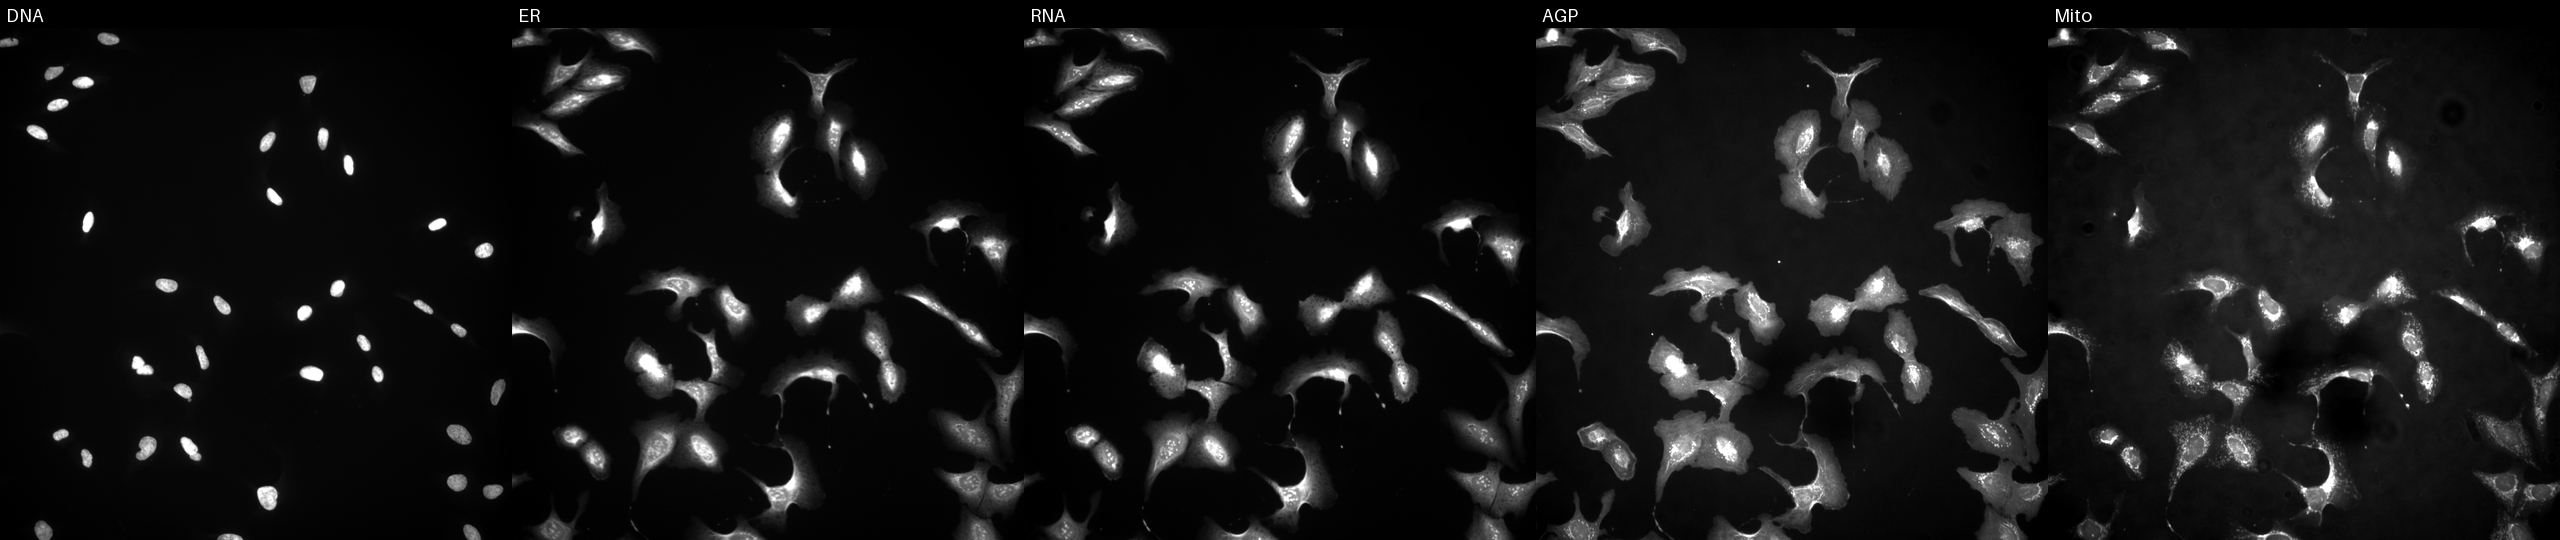
JUMP Cell Painting — ORF plate. U2OS cells overexpressing TEX261 via ORF transduction (JUMP id JCP2022_904354). From left to right: DNA (nuclei); ER (endoplasmic reticulum); RNA (nucleoli and cytoplasmic RNA); AGP (actin cytoskeleton, Golgi, and plasma membrane); Mito (mitochondria).